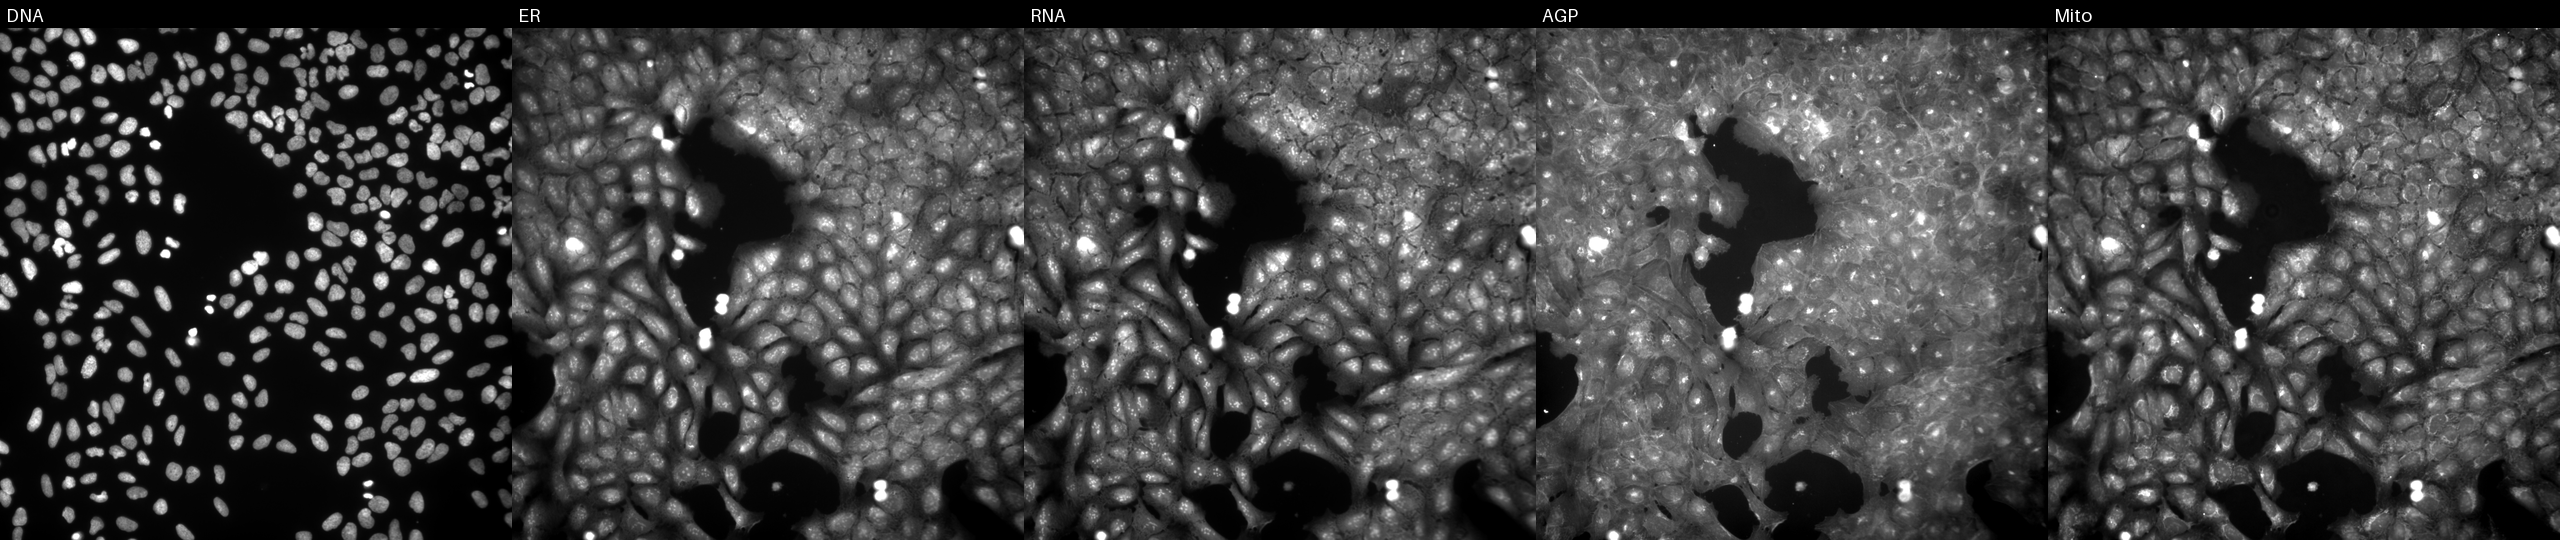
U2OS cells, Cell Painting assay, exposed to a small-molecule compound. Channels (left→right): DNA (nuclei); ER (endoplasmic reticulum); RNA (nucleoli and cytoplasmic RNA); AGP (actin cytoskeleton, Golgi, and plasma membrane); Mito (mitochondria). Each panel is percentile-stretched 16-bit fluorescence. Source 9, plate GR00003382, well M40.